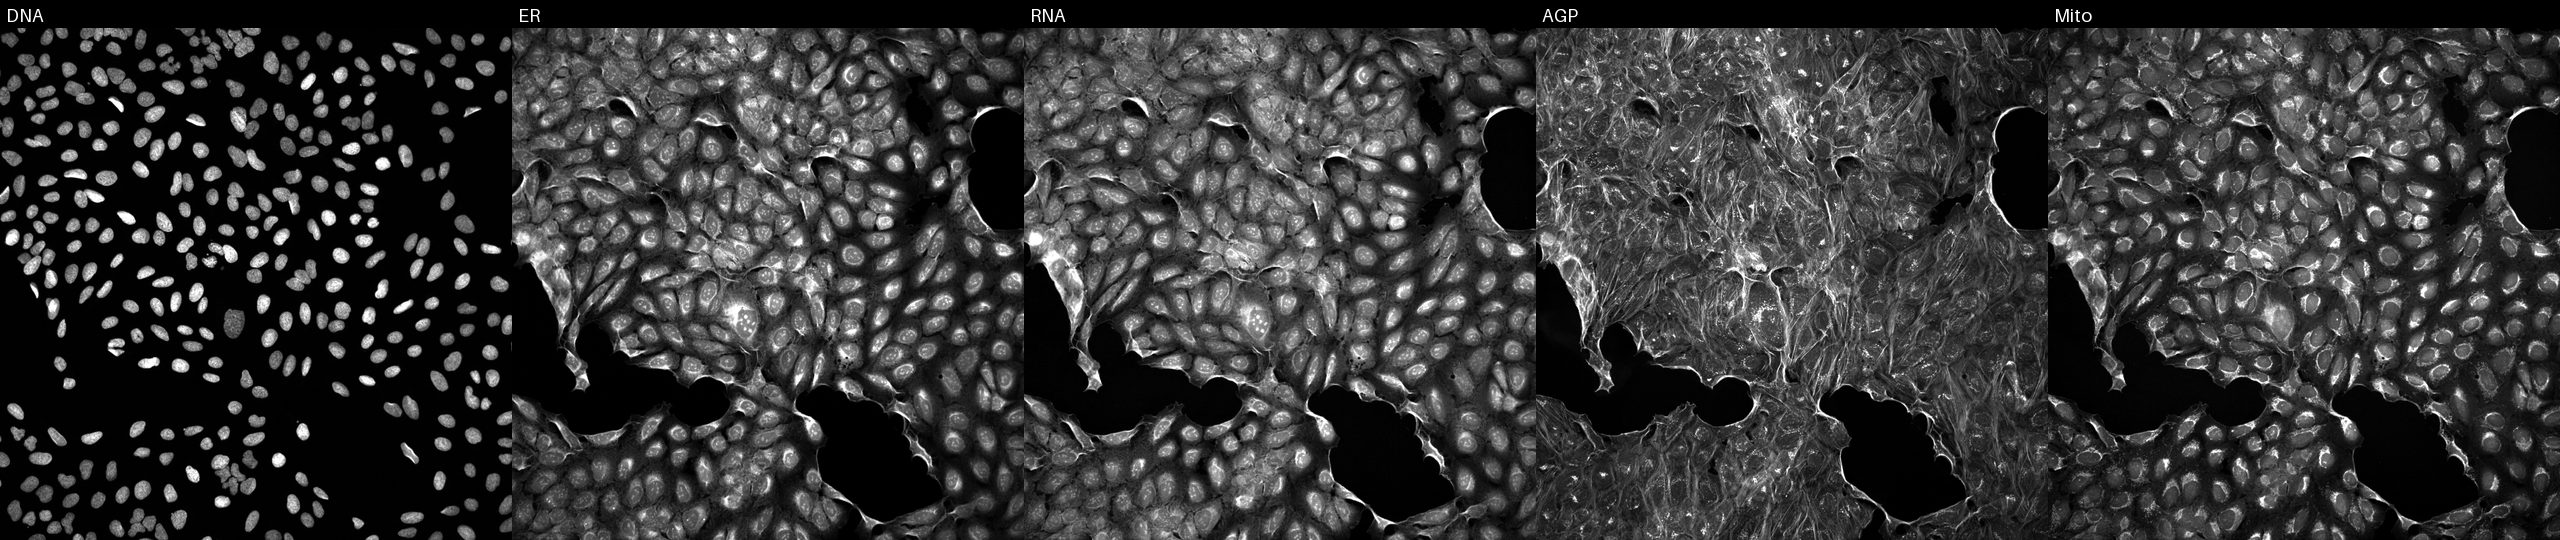
This image strip shows the five Cell Painting channels for a single field of U2OS cells exposed to a small-molecule compound (InChIKey SNICXCGAKADSCV-UHFFFAOYSA-N) (JUMP id JCP2022_084364). The five panels, left to right, show Hoechst 33342, concanavalin A, SYTO 14, phalloidin and WGA, MitoTracker. Source 5, plate ACPJUM012, well P02.